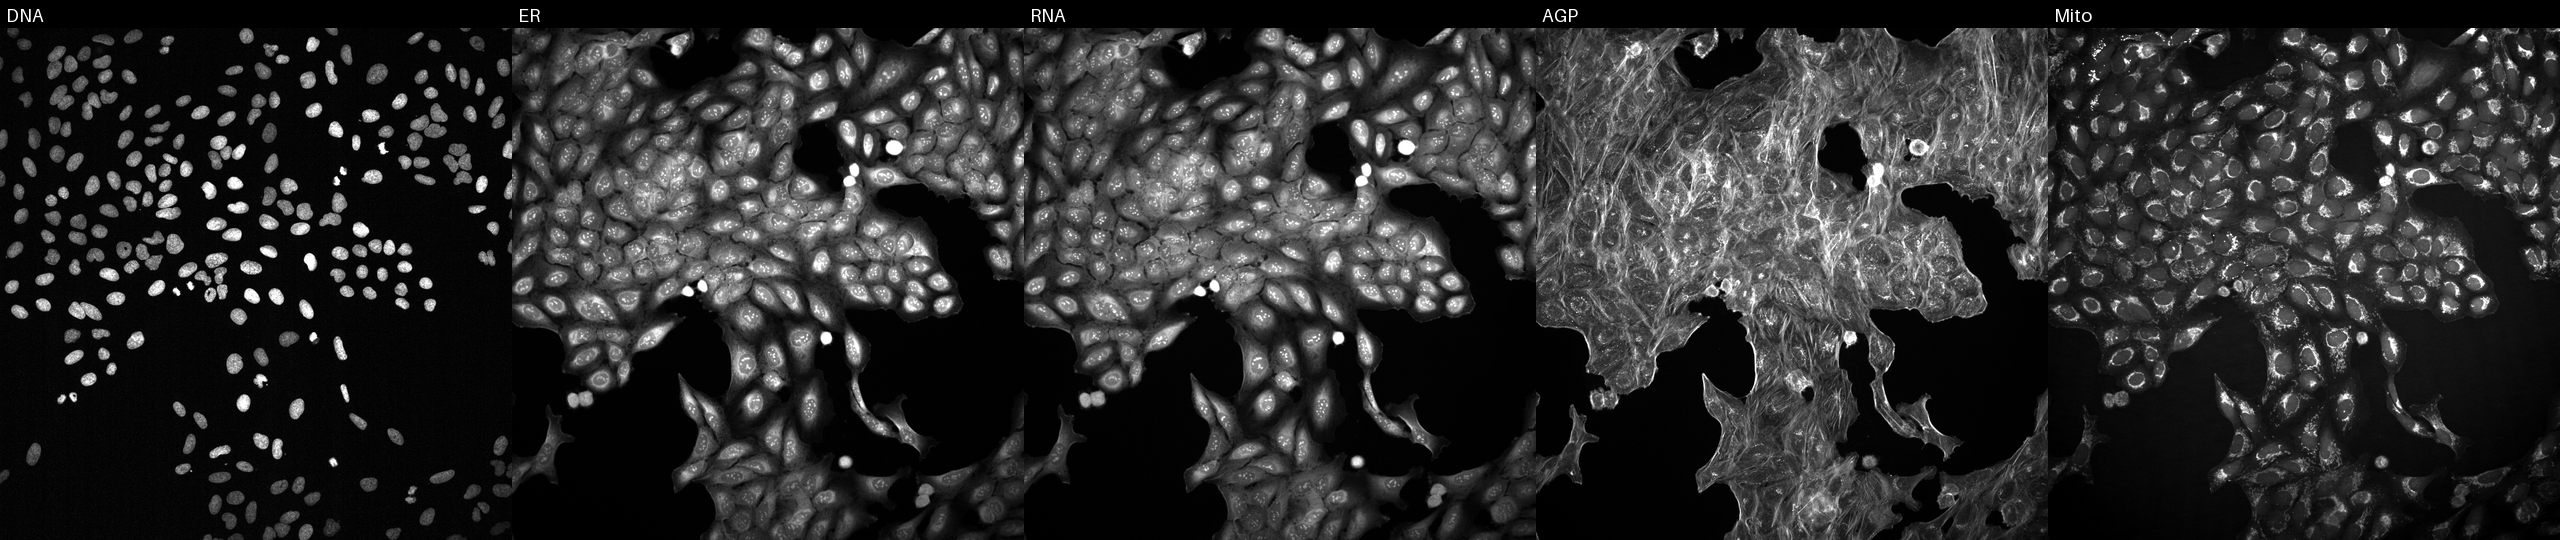
This image strip shows the five Cell Painting channels for a single field of U2OS cells treated with a small-molecule compound (JUMP id JCP2022_078588). From left to right: DNA (nuclei); ER (endoplasmic reticulum); RNA (nucleoli and cytoplasmic RNA); AGP (actin cytoskeleton, Golgi, and plasma membrane); Mito (mitochondria). Source 2, plate 1053600674, well O06.